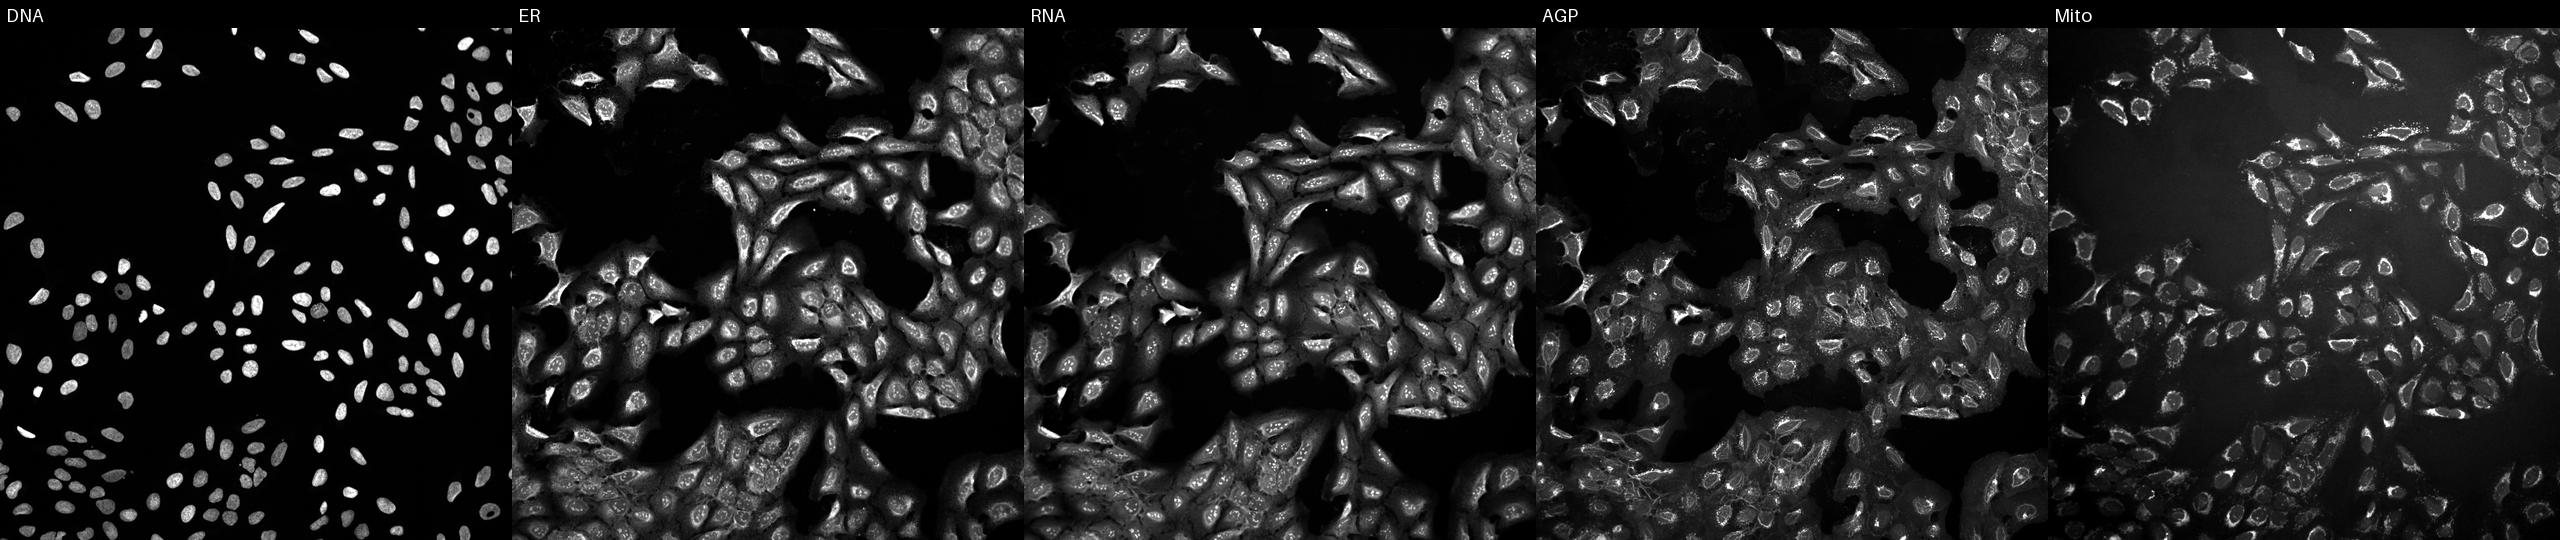
High-content fluorescence microscopy (Cell Painting). Cell line: U2OS. Perturbation: treated with a small-molecule compound (InChIKey XSDQTOBWRPYKKA-UHFFFAOYSA-N). Panels show, left to right, Hoechst 33342, concanavalin A, SYTO 14, phalloidin and WGA, MitoTracker.